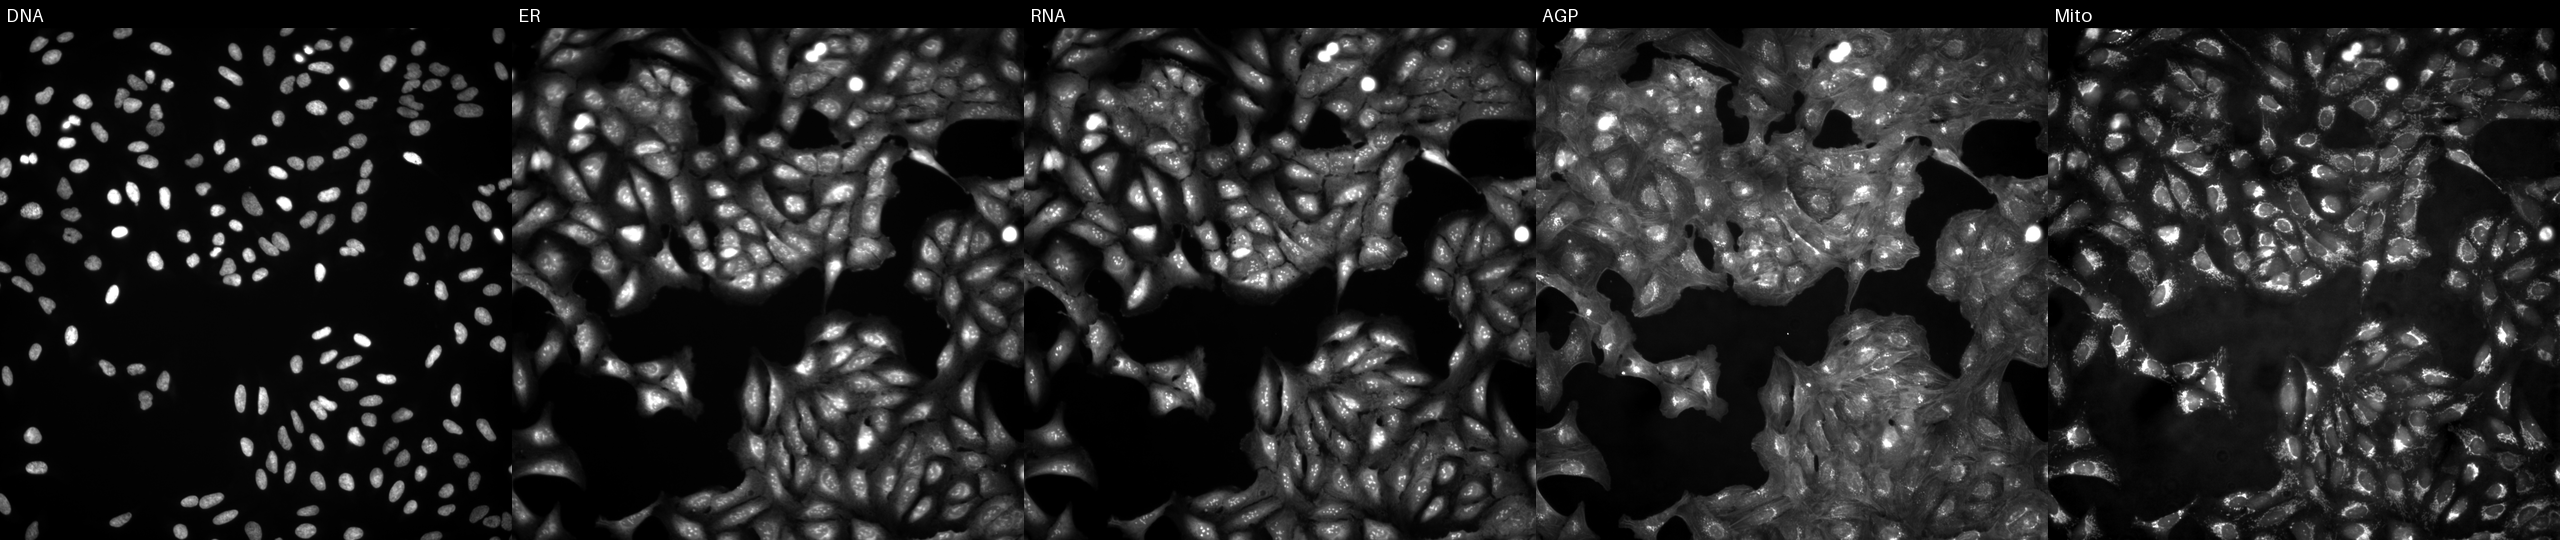
High-content fluorescence microscopy (Cell Painting). Cell line: U2OS. Perturbation: in an empty control well (no perturbation) (JUMP id JCP2022_999999). The five panels, left to right, show DNA, ER, RNA, AGP, and Mito. Source 4, plate BR00123946, well B05.